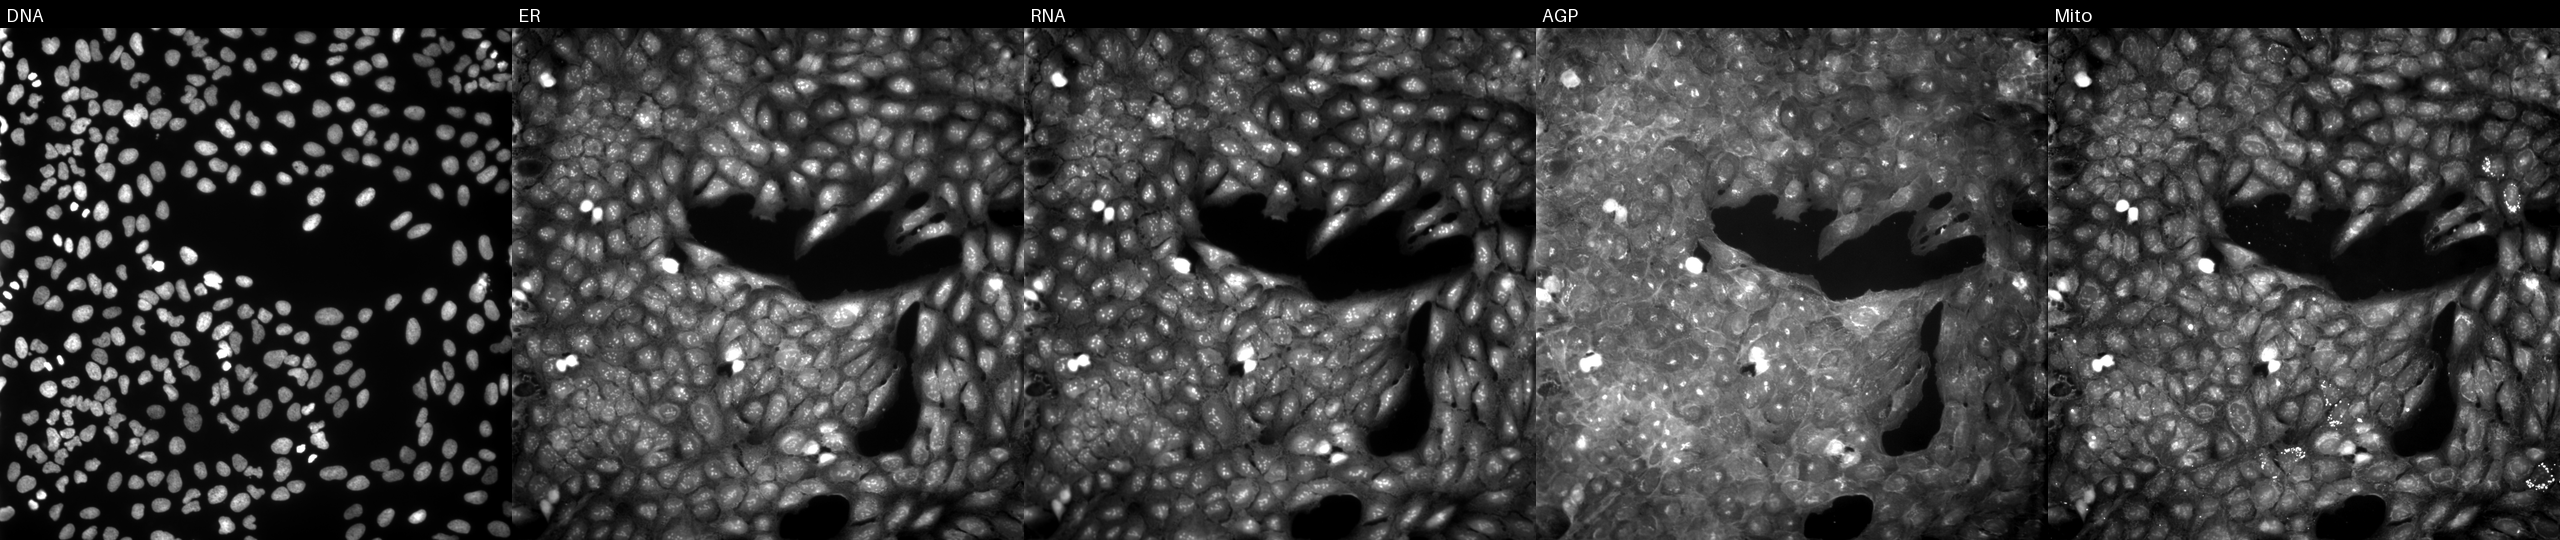
U2OS cells, Cell Painting assay, perturbed with a small-molecule compound. Channels (left→right): DNA, ER, RNA, AGP, and Mito. Each panel is percentile-stretched 16-bit fluorescence.